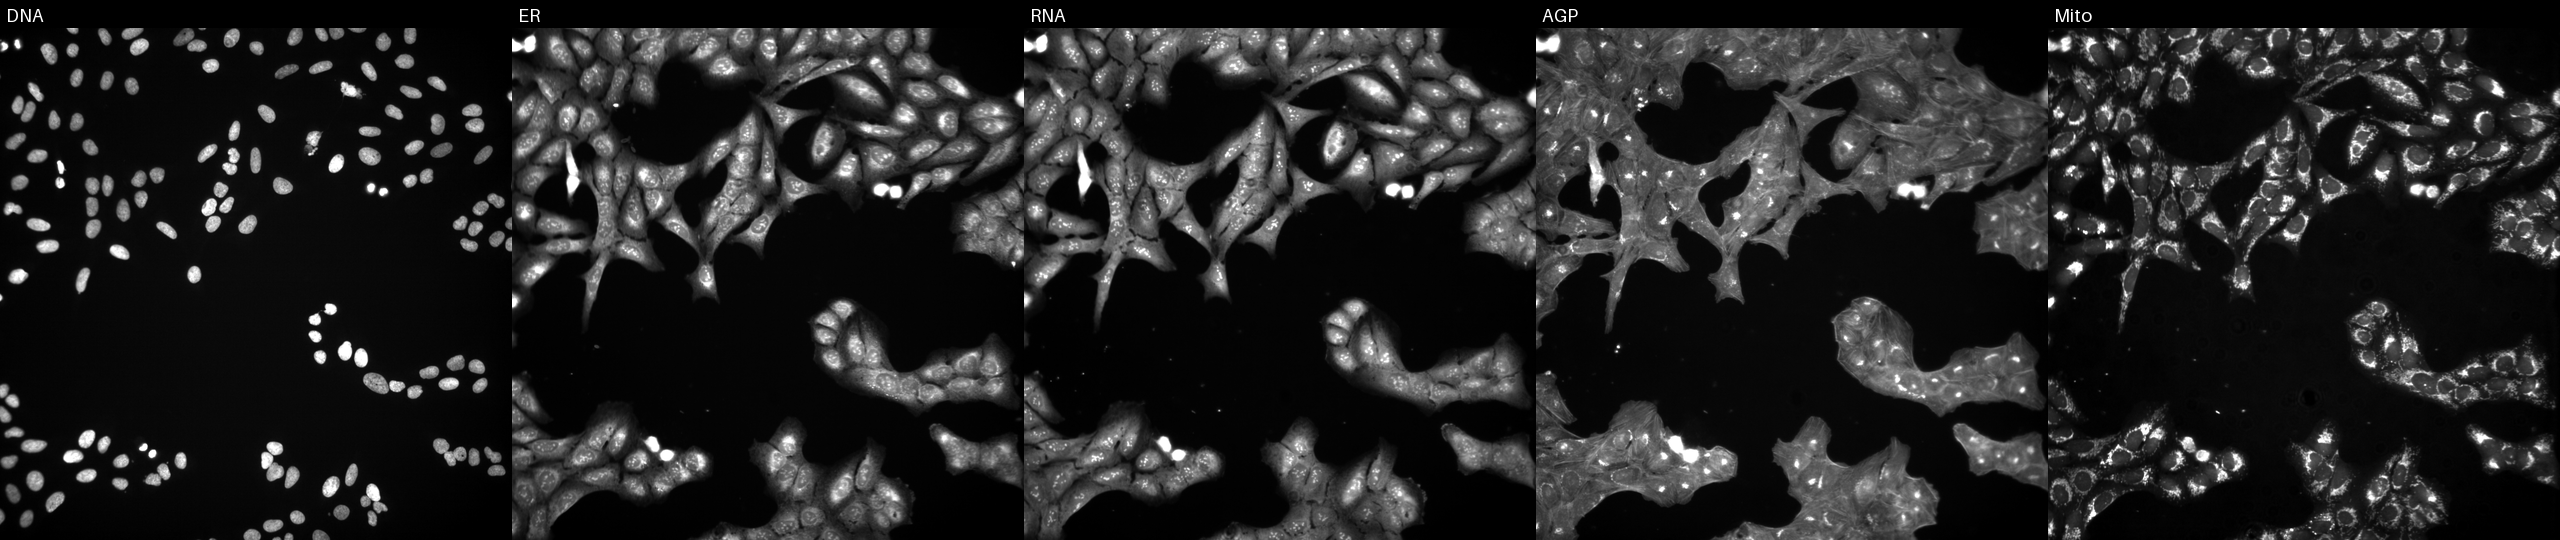
Five-channel Cell Painting image of U2OS cells treated with quinidine (positive-control compound). The five panels, left to right, show DNA, ER, RNA, AGP, and Mito.